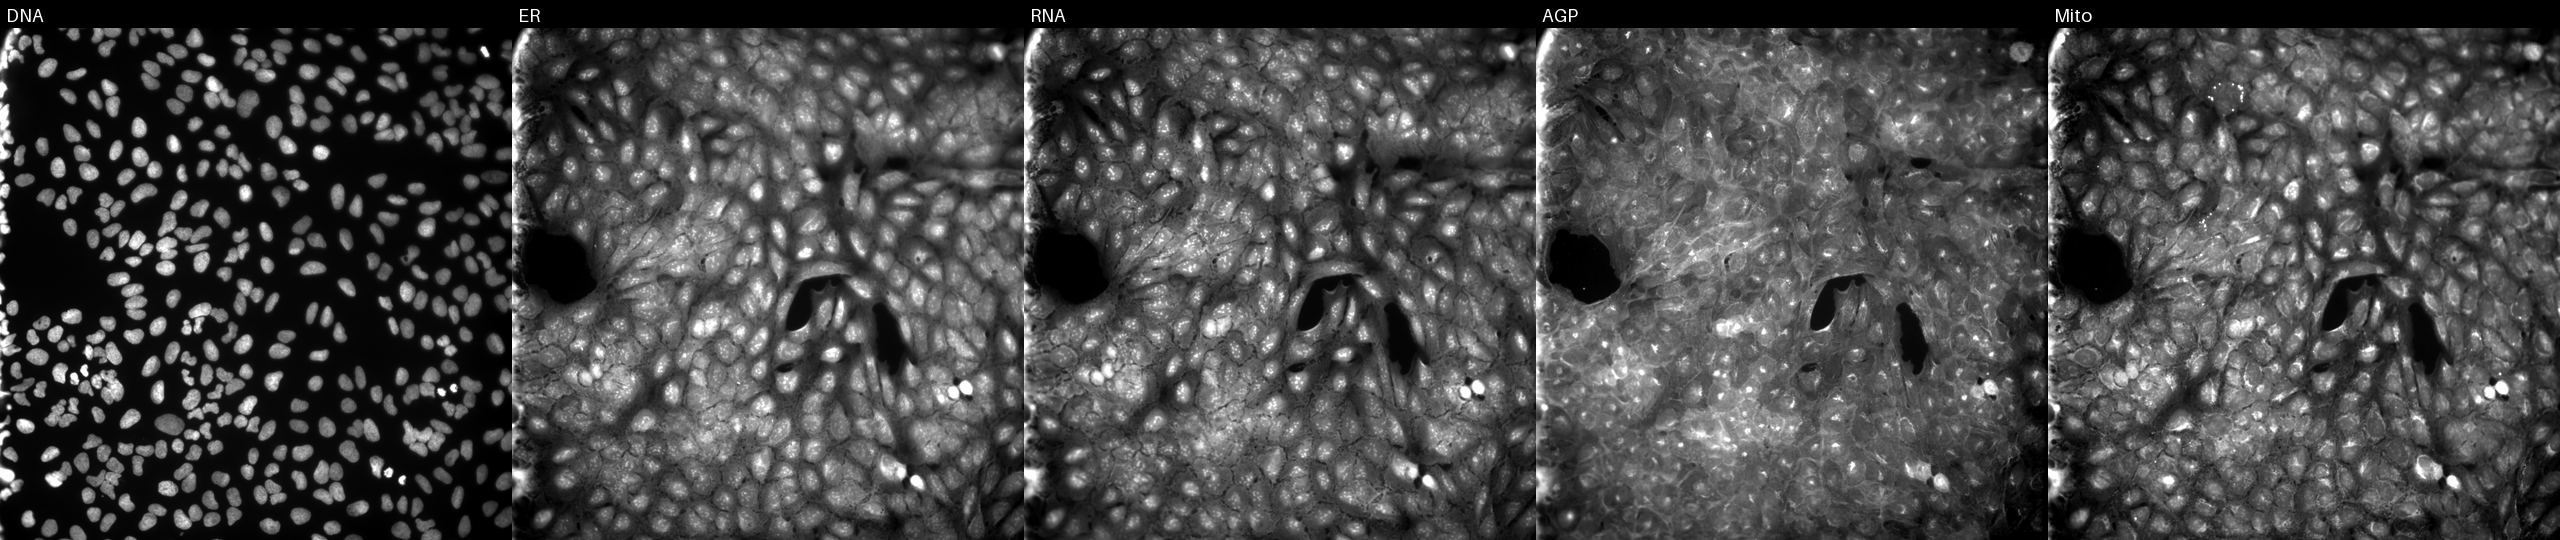
U2OS cells, Cell Painting assay, perturbed with a small-molecule compound (InChIKey QWTPQAZRLVPBBG-UHFFFAOYSA-N). Panels show, left to right, DNA, ER, RNA, AGP, and Mito. Each panel is percentile-stretched 16-bit fluorescence.